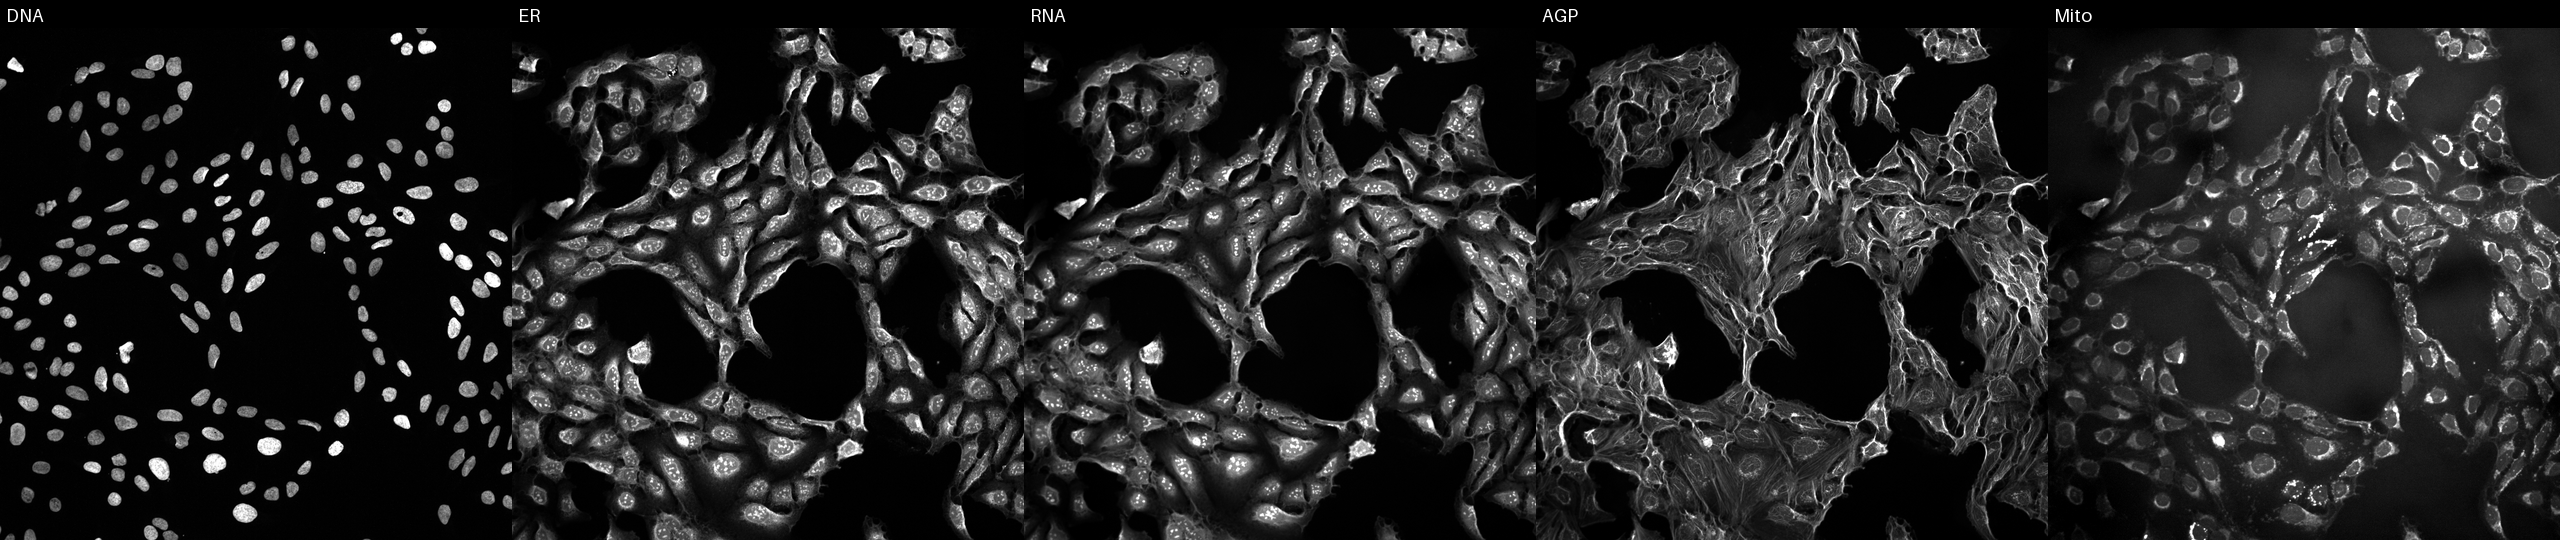
U2OS cells, Cell Painting assay, treated with a small-molecule compound. Channels (left→right): DNA (nuclei); ER (endoplasmic reticulum); RNA (nucleoli and cytoplasmic RNA); AGP (actin cytoskeleton, Golgi, and plasma membrane); Mito (mitochondria). Each panel is percentile-stretched 16-bit fluorescence. Source 10, plate Dest210727-153003, well P04.